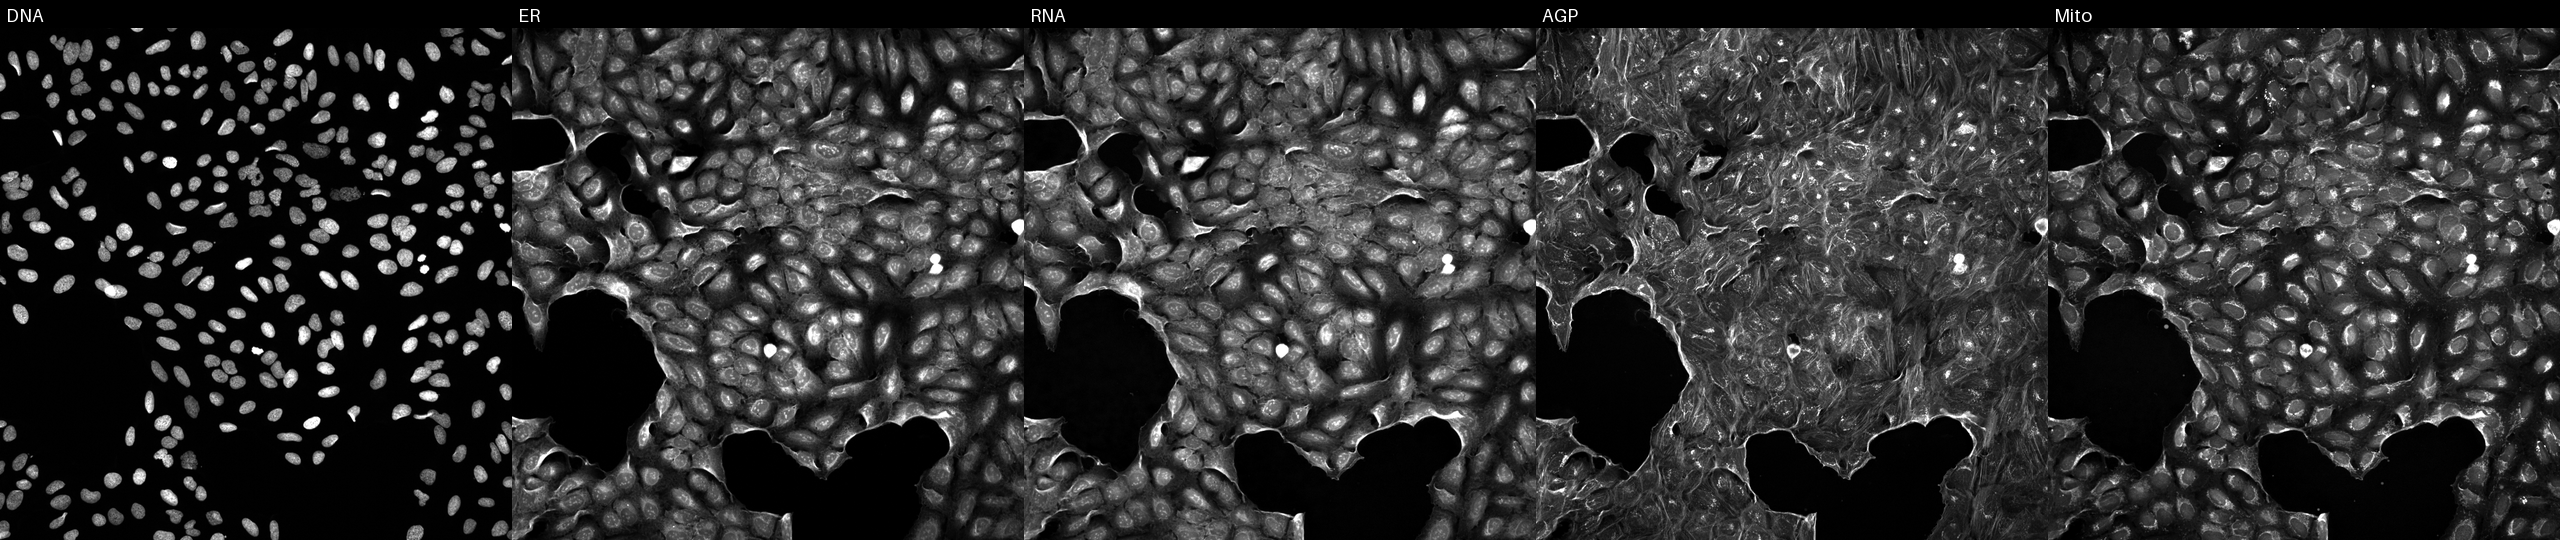
This image strip shows the five Cell Painting channels for a single field of U2OS cells exposed to a small-molecule compound (InChIKey AGNWVEJTZJIJIM-UHFFFAOYSA-N) (JUMP id JCP2022_001275). Channels (left→right): Hoechst 33342, concanavalin A, SYTO 14, phalloidin and WGA, MitoTracker. Source 5, plate ACPJUM051, well N14.